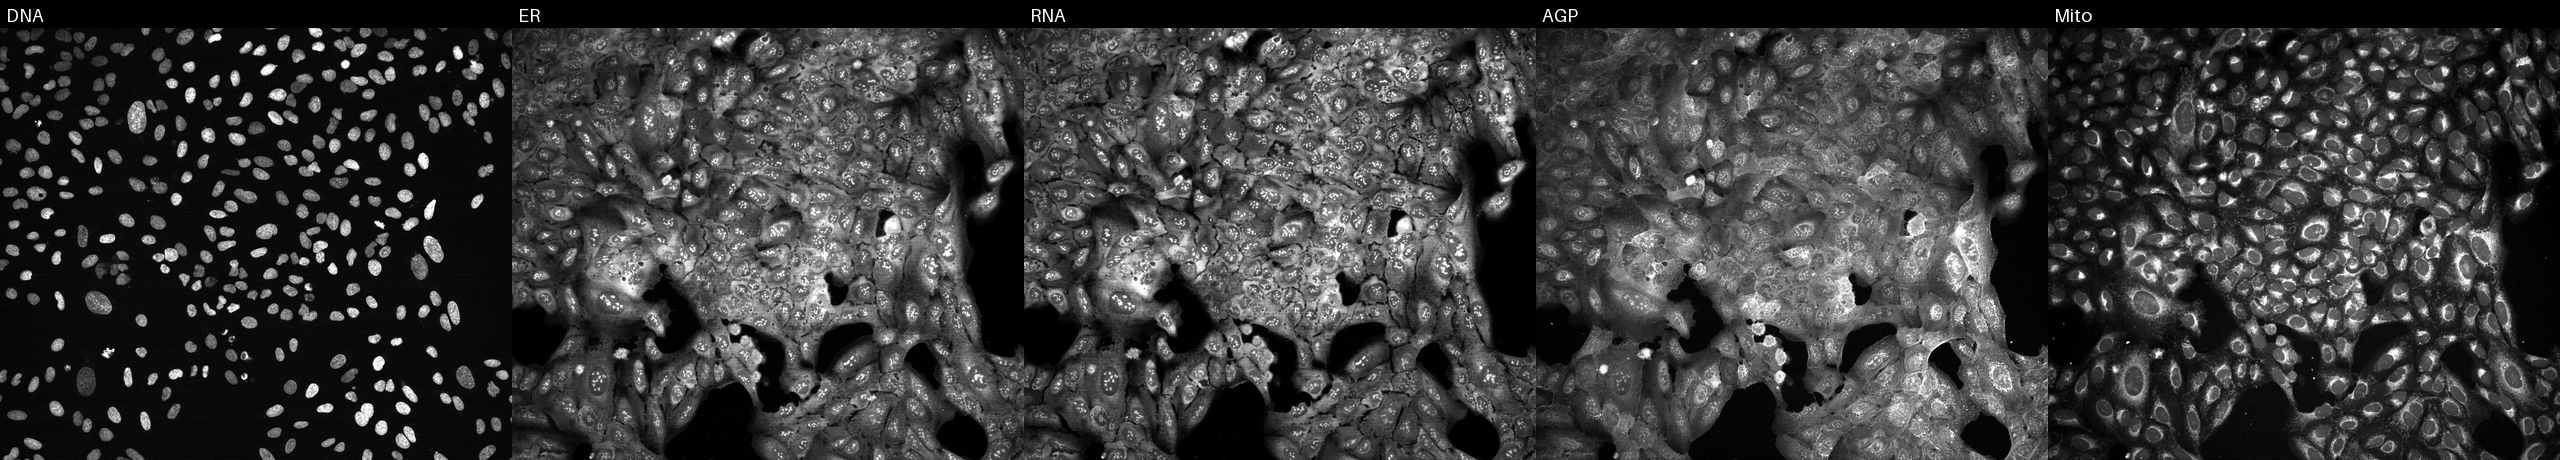
High-content fluorescence microscopy (Cell Painting). Cell line: U2OS. Perturbation: with PIGU knocked out by CRISPR (JUMP id JCP2022_805150). From left to right: DNA, ER, RNA, AGP, and Mito. Source 13, plate CP-CC9-R4-04, well L08.